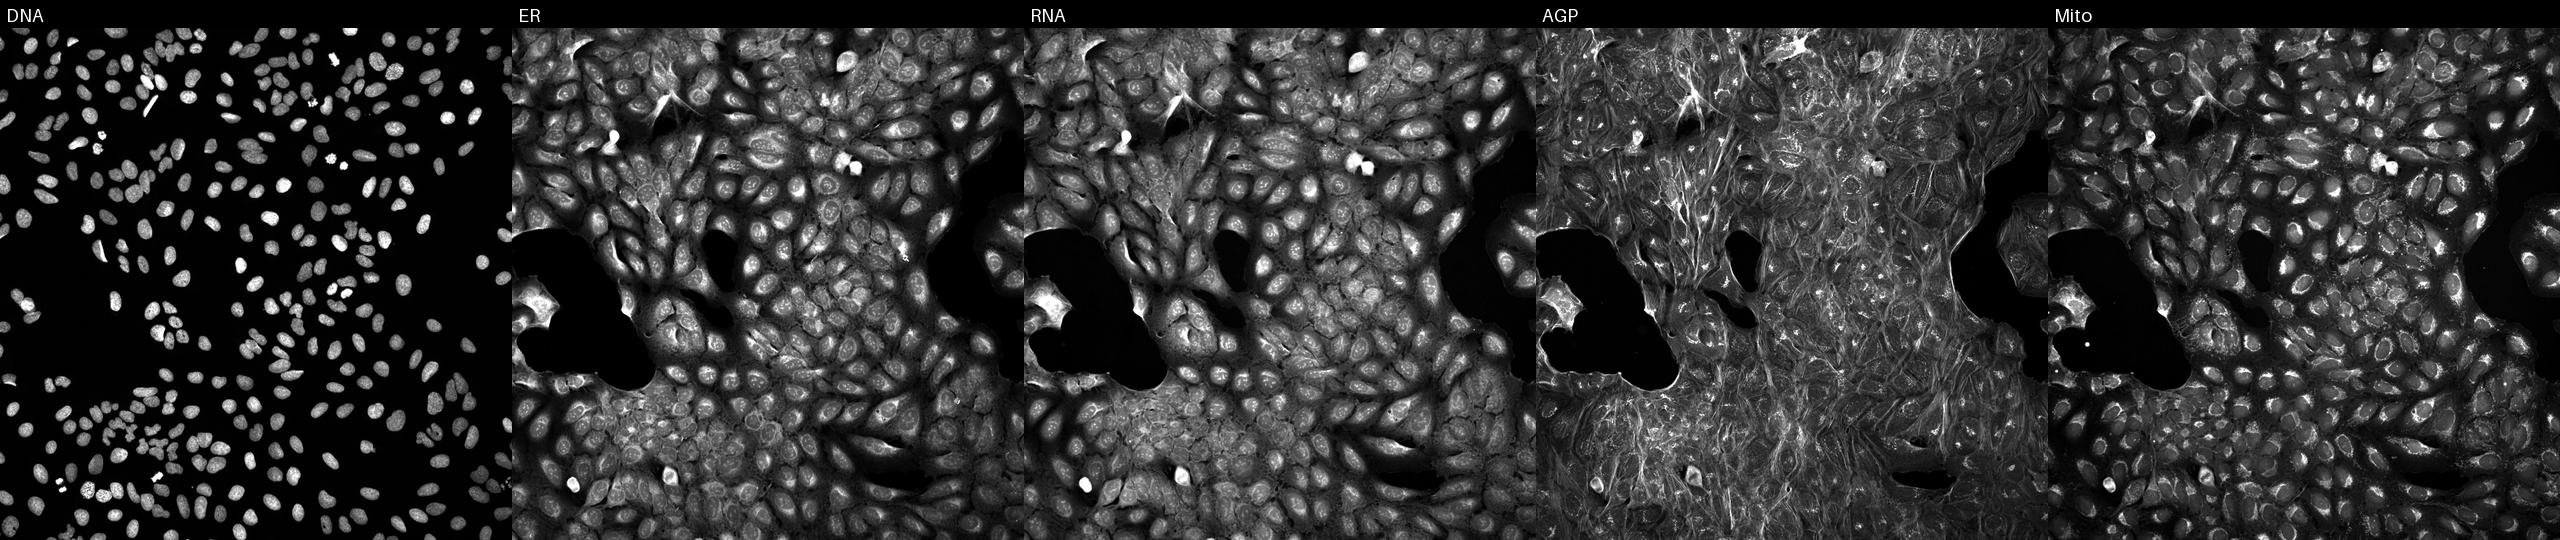
High-content fluorescence microscopy (Cell Painting). Cell line: U2OS. Perturbation: exposed to a small-molecule compound (InChIKey ZDXPYRJPNDTMRX-UHFFFAOYSA-N) [SMILES: NC(=O)CCC(N)C(=O)O]. Panels show, left to right, DNA (nuclei); ER (endoplasmic reticulum); RNA (nucleoli and cytoplasmic RNA); AGP (actin cytoskeleton, Golgi, and plasma membrane); Mito (mitochondria).